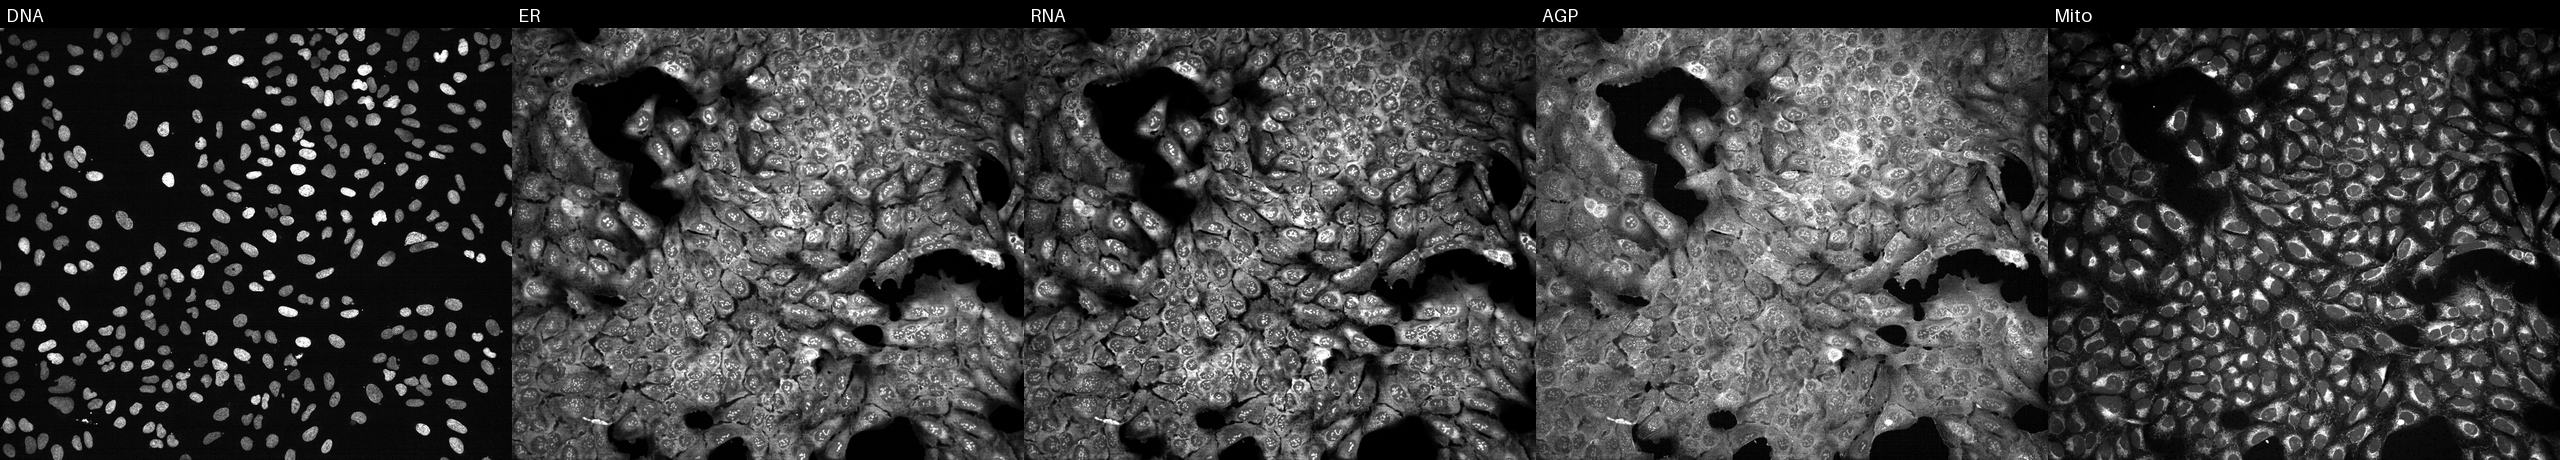
From left to right: Hoechst 33342, concanavalin A, SYTO 14, phalloidin and WGA, MitoTracker. U2OS osteosarcoma cells CRISPR-edited to disrupt SLC25A36. Cell Painting assay, JUMP-CP dataset.